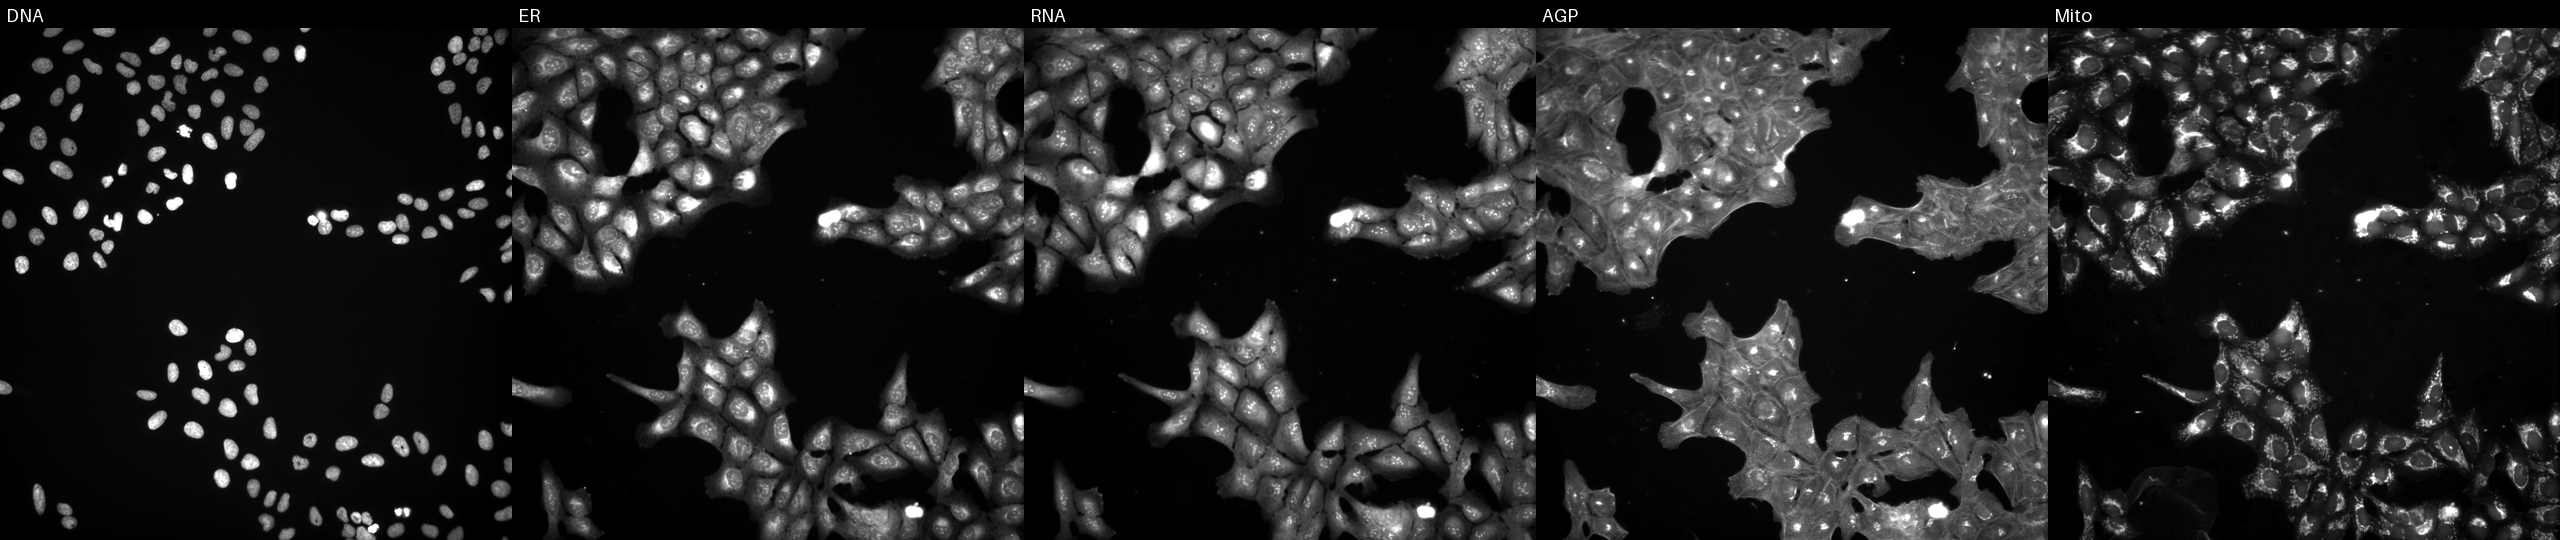
JUMP Cell Painting — COMPOUND plate. U2OS cells treated with a small-molecule compound (InChIKey NTRXTPNJTGBBLU-UHFFFAOYSA-N) [SMILES: Cc1n[nH]c(=Nc2ccc(CC(N)=O)cc2)c2ccccc12]. The five panels, left to right, show DNA (nuclei); ER (endoplasmic reticulum); RNA (nucleoli and cytoplasmic RNA); AGP (actin cytoskeleton, Golgi, and plasma membrane); Mito (mitochondria).